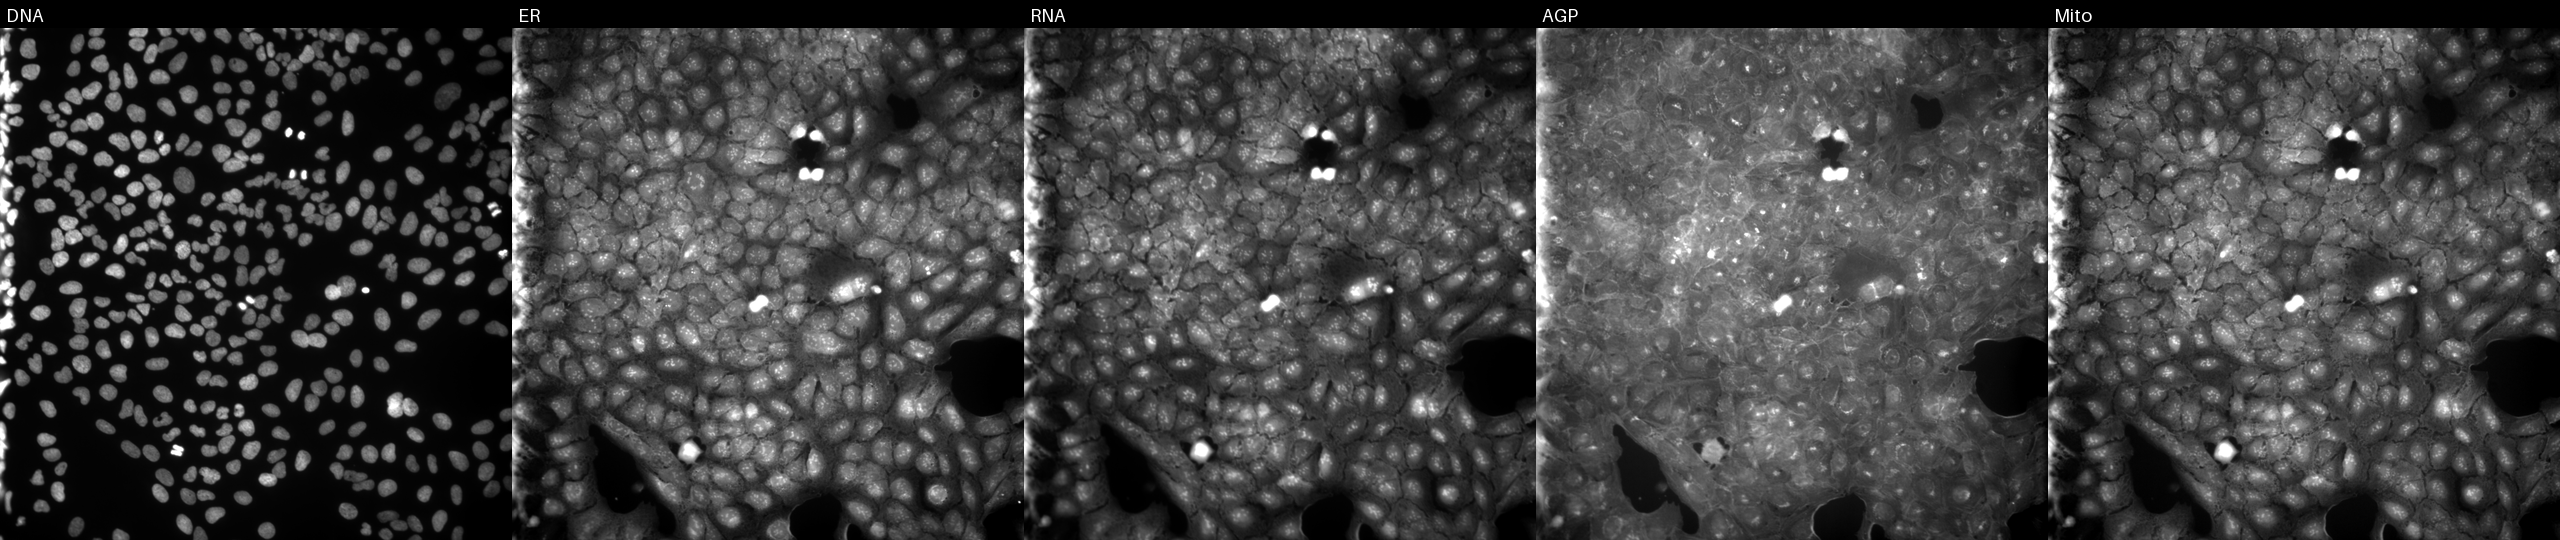
Five-channel Cell Painting image of U2OS cells perturbed with a small-molecule compound (InChIKey ADJJHTKFPPOEAH-UHFFFAOYSA-N) [SMILES: CCOc1cc(C(c2c(C)[nH][nH]c2=O)c2c(C)[nH][nH]c2=O)ccc1O]. Panels show, left to right, DNA, ER, RNA, AGP, and Mito.